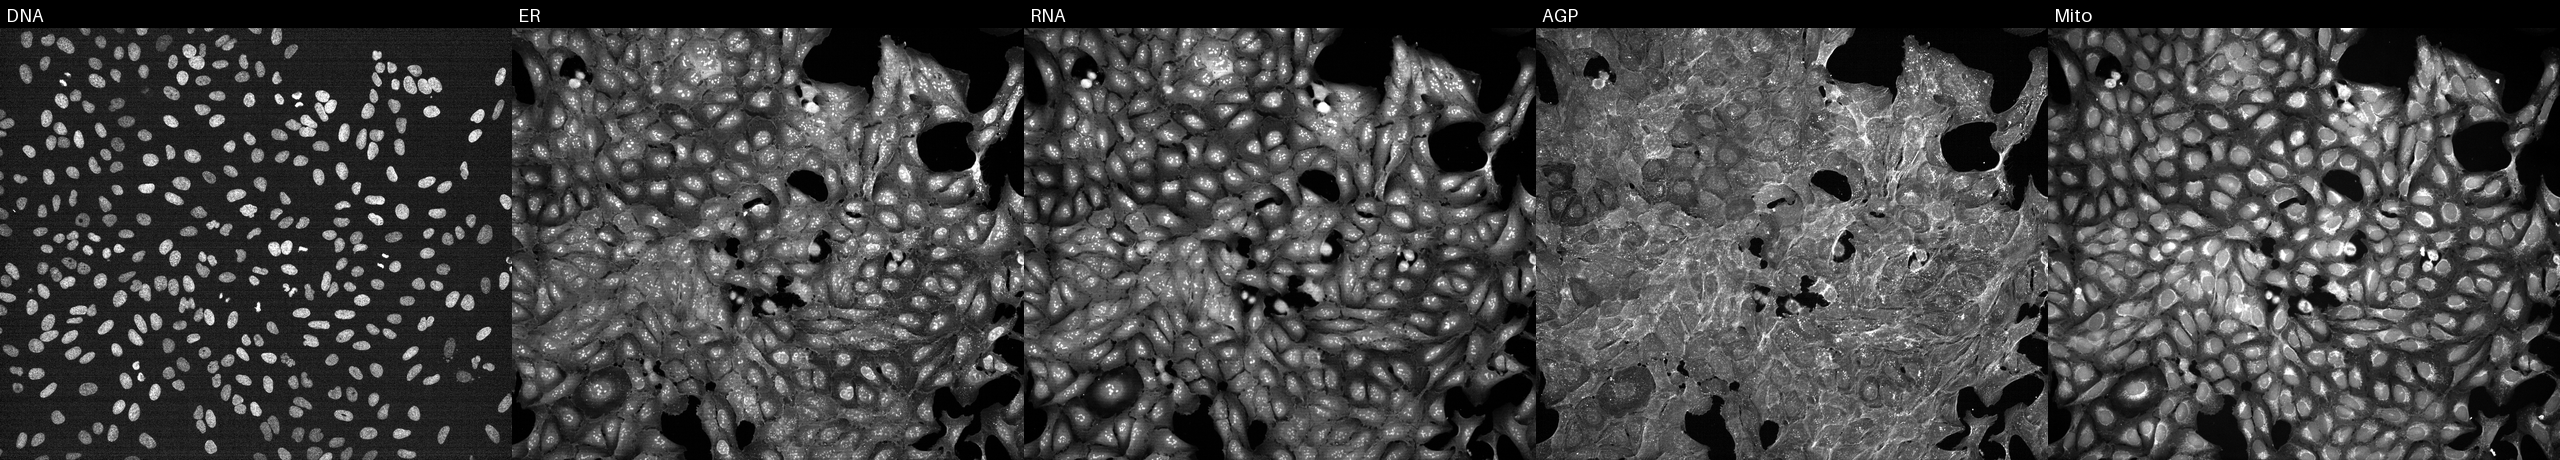
U2OS cells, Cell Painting assay, exposed to a small-molecule compound (InChIKey RIJLVEAXPNLDTC-UHFFFAOYSA-N) (JUMP id JCP2022_078581). From left to right: DNA, ER, RNA, AGP, and Mito. Each panel is percentile-stretched 16-bit fluorescence.